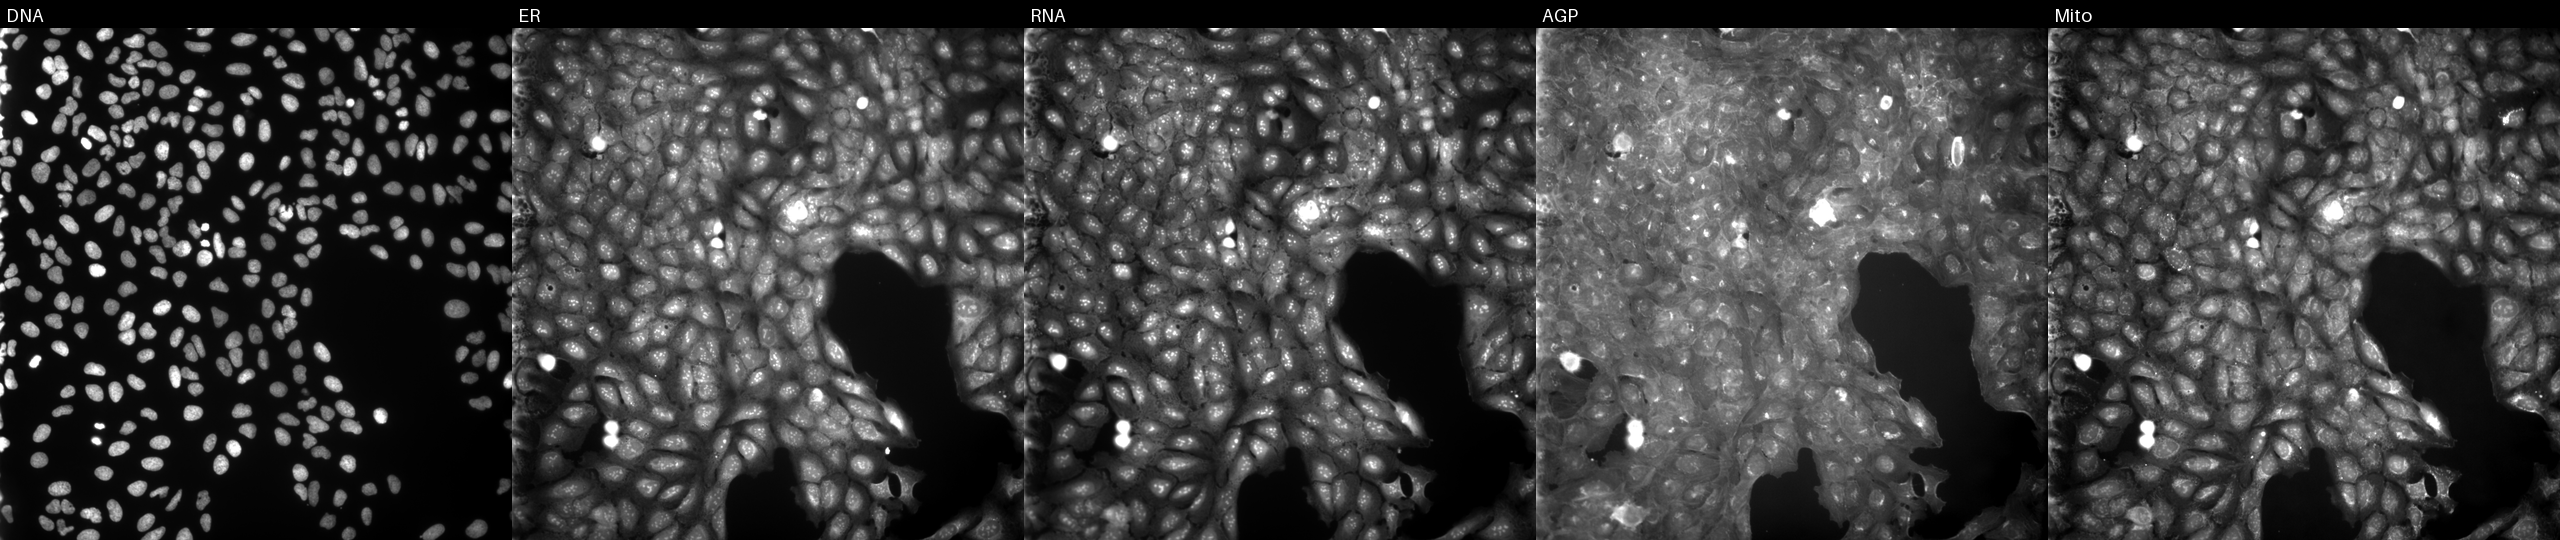
From left to right: Hoechst 33342, concanavalin A, SYTO 14, phalloidin and WGA, MitoTracker. U2OS osteosarcoma cells treated with a small-molecule compound (InChIKey KTVPUWIMBPTRCY-UHFFFAOYSA-N). Cell Painting assay, JUMP-CP dataset.